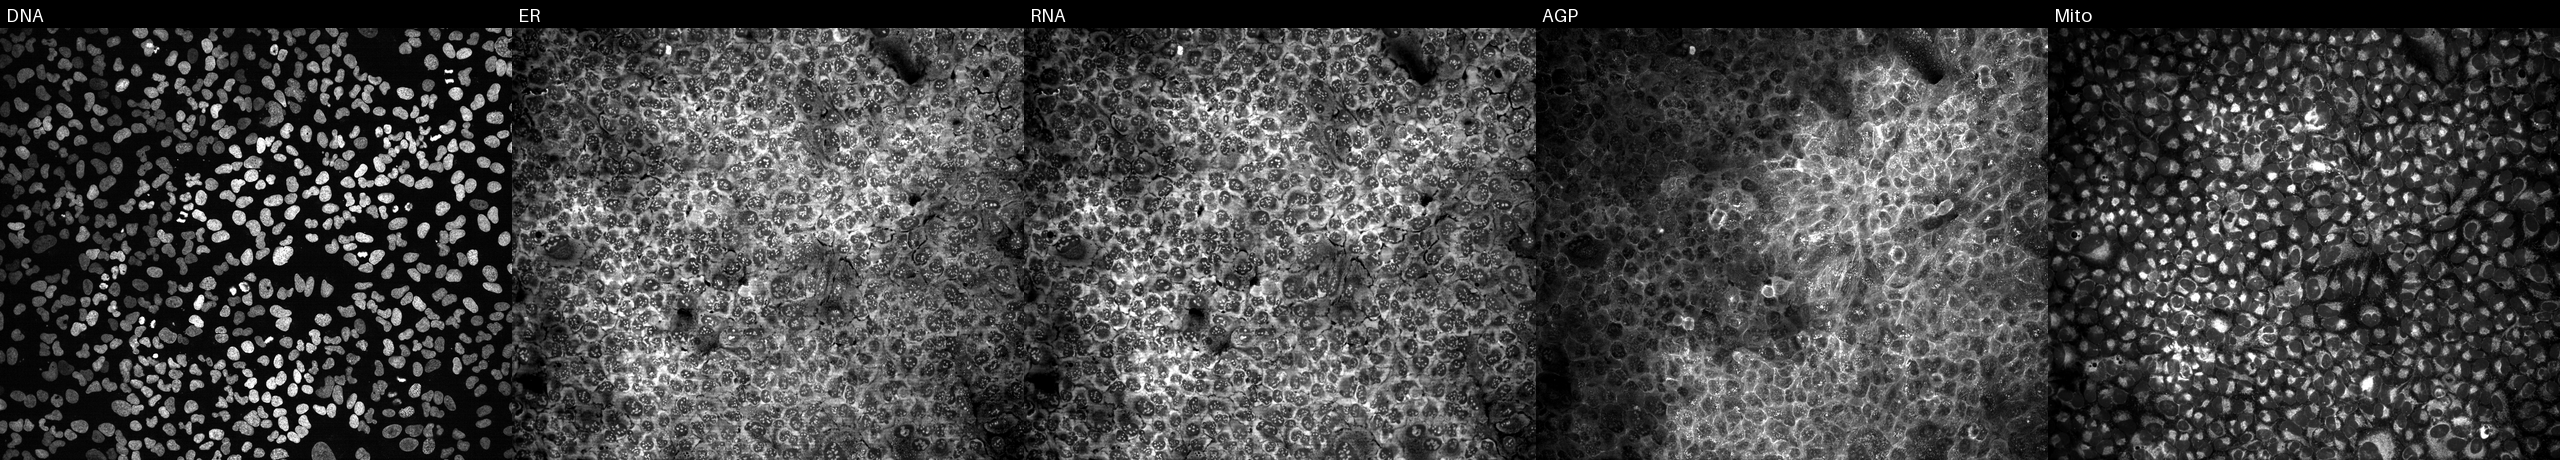
From left to right: DNA (nuclei); ER (endoplasmic reticulum); RNA (nucleoli and cytoplasmic RNA); AGP (actin cytoskeleton, Golgi, and plasma membrane); Mito (mitochondria). U2OS osteosarcoma cells CRISPR-edited to disrupt CNOT7. Cell Painting assay, JUMP-CP dataset. Source 13, plate CP-CC9-R6-19, well L22.